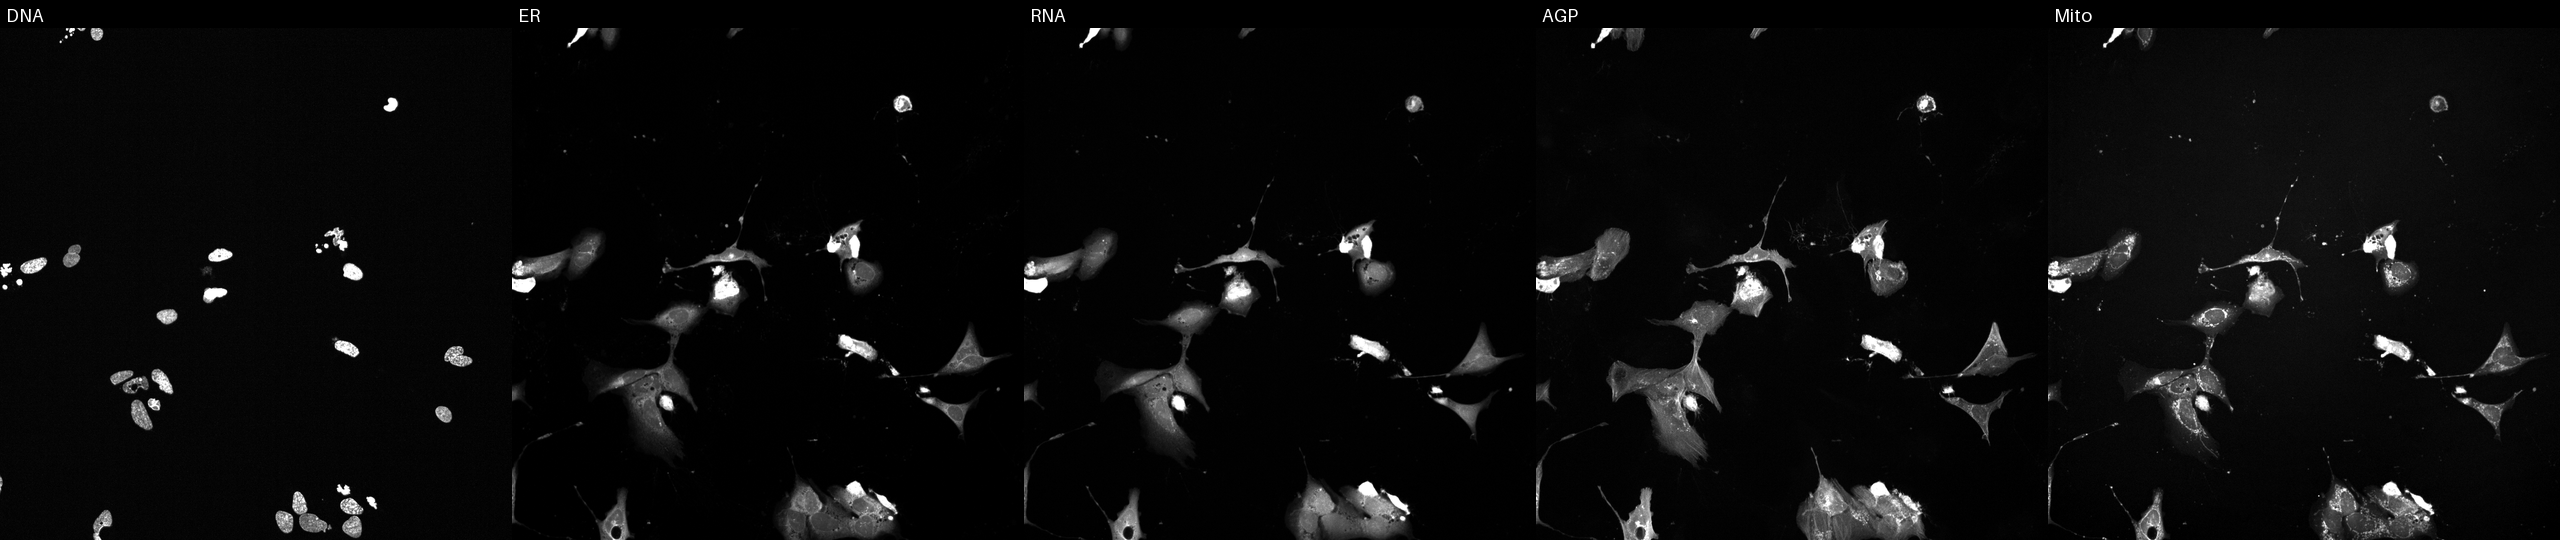
U2OS cells, Cell Painting assay, perturbed with a small-molecule compound (JUMP id JCP2022_096865). Panels show, left to right, DNA (nuclei); ER (endoplasmic reticulum); RNA (nucleoli and cytoplasmic RNA); AGP (actin cytoskeleton, Golgi, and plasma membrane); Mito (mitochondria). Each panel is percentile-stretched 16-bit fluorescence.